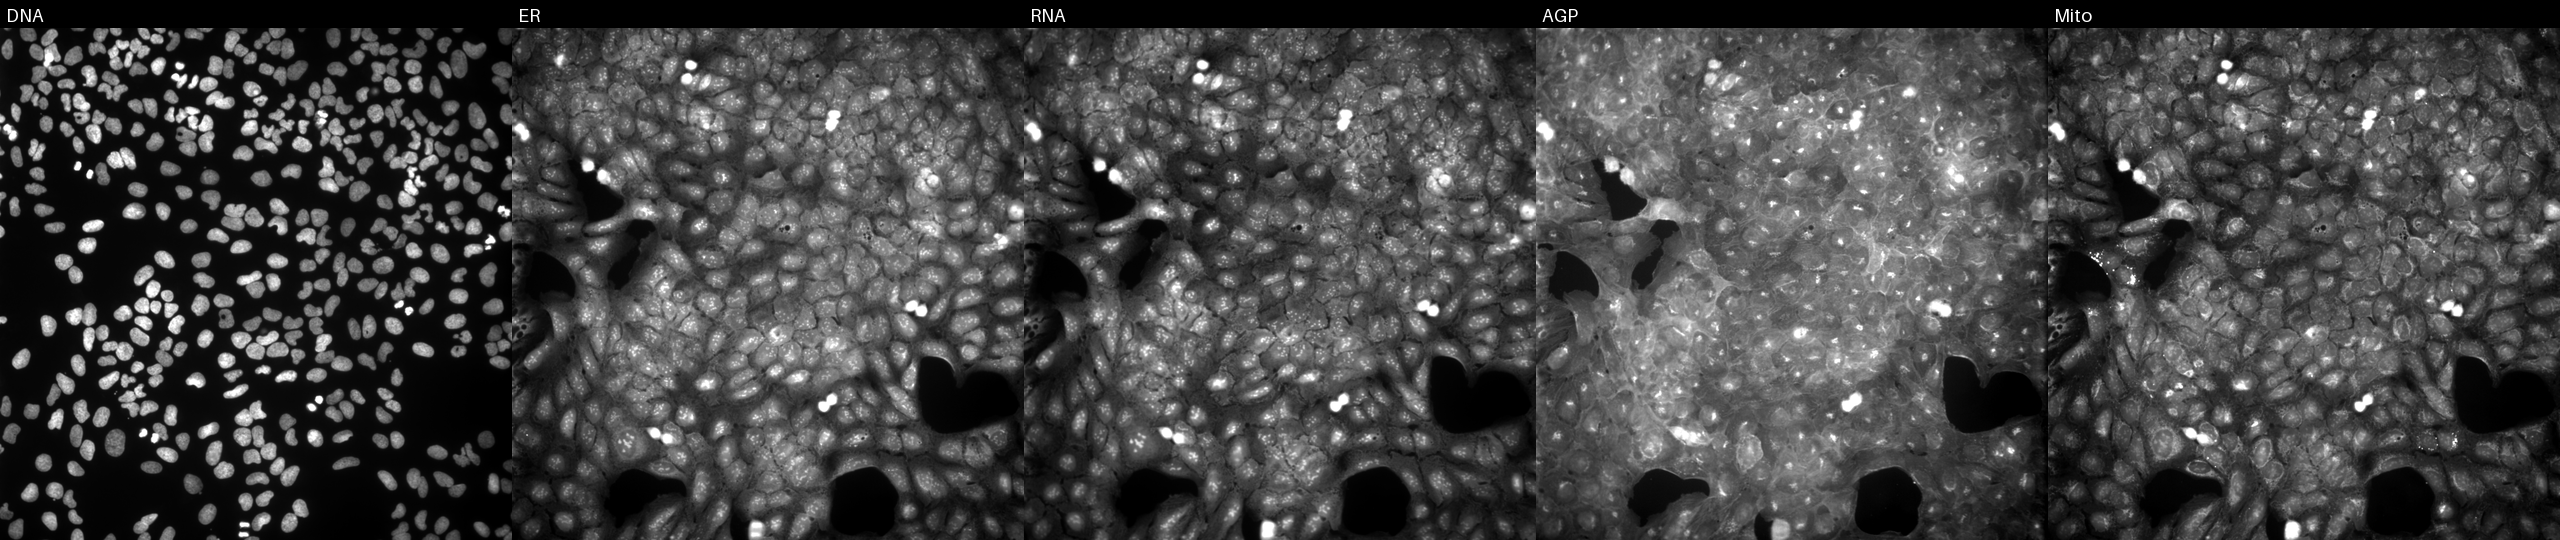
High-content fluorescence microscopy (Cell Painting). Cell line: U2OS. Perturbation: treated with a small-molecule compound (InChIKey HXKIXANWEUKUOS-UHFFFAOYSA-N). From left to right: Hoechst 33342, concanavalin A, SYTO 14, phalloidin and WGA, MitoTracker.